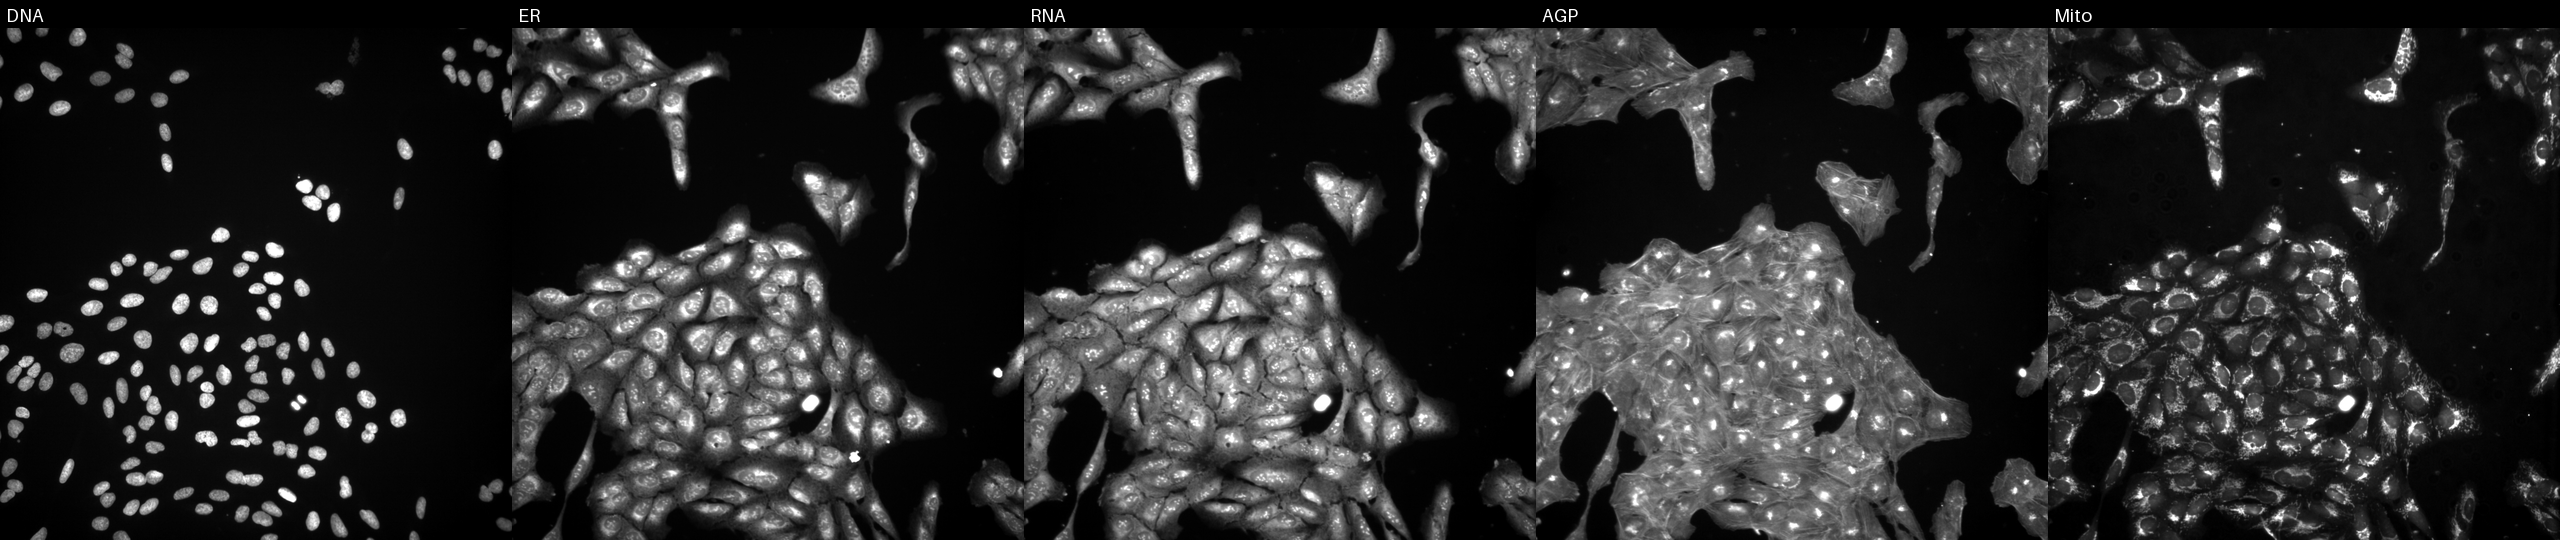
U2OS cells, Cell Painting assay, treated with DMSO vehicle only (negative control). Panels show, left to right, DNA, ER, RNA, AGP, and Mito. Each panel is percentile-stretched 16-bit fluorescence.